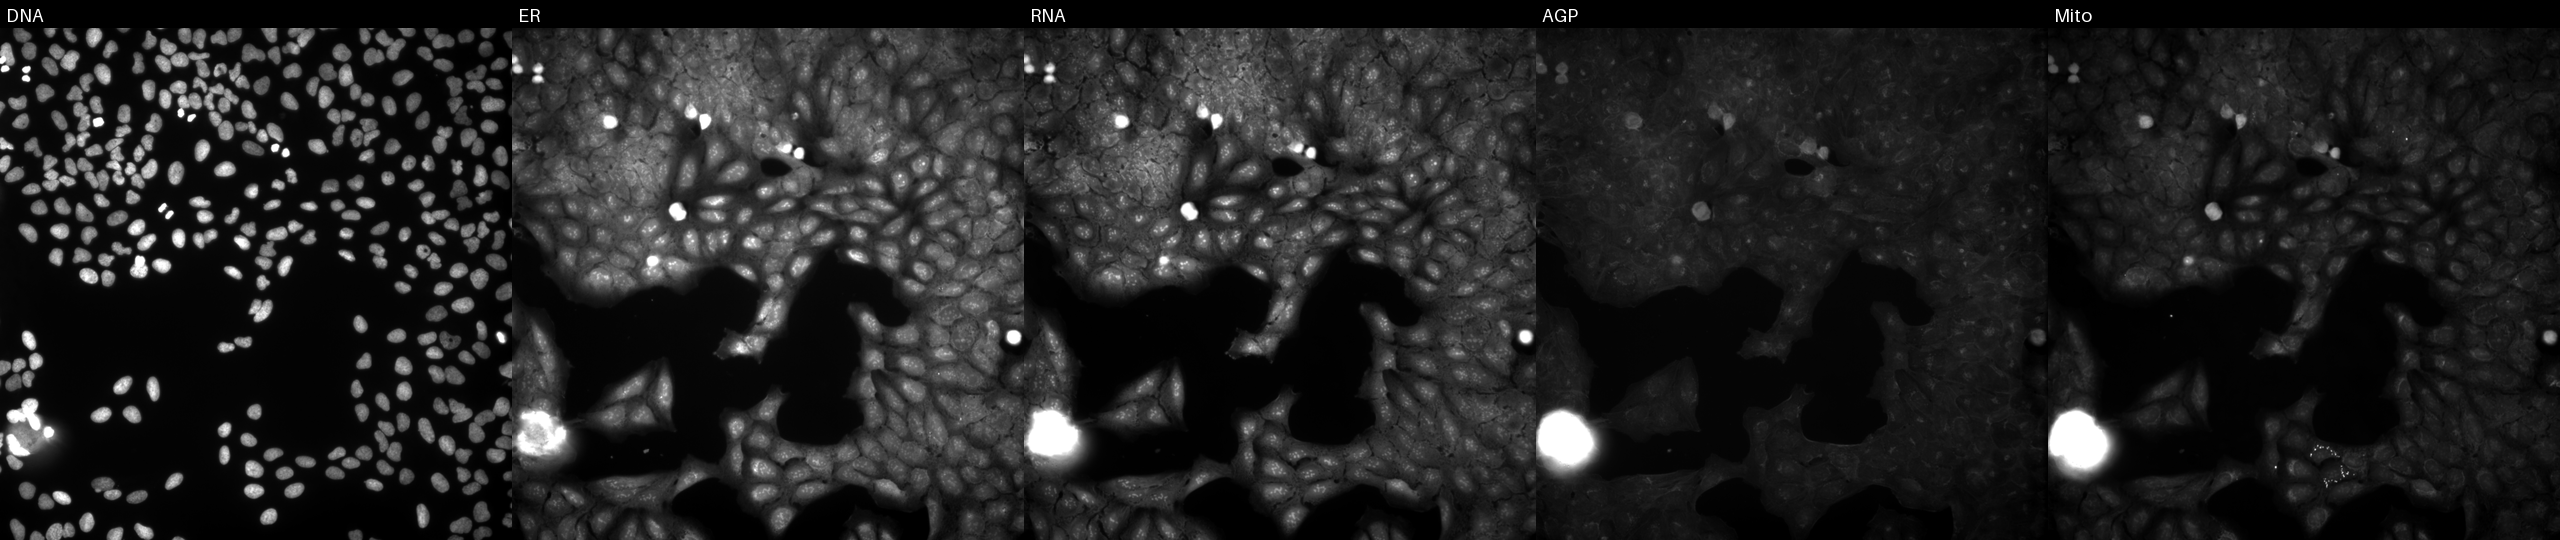
Panels show, left to right, DNA (nuclei); ER (endoplasmic reticulum); RNA (nucleoli and cytoplasmic RNA); AGP (actin cytoskeleton, Golgi, and plasma membrane); Mito (mitochondria). U2OS osteosarcoma cells perturbed with a small-molecule compound (JUMP id JCP2022_031829). Cell Painting assay, JUMP-CP dataset. Source 9, plate GR00003381, well K27.